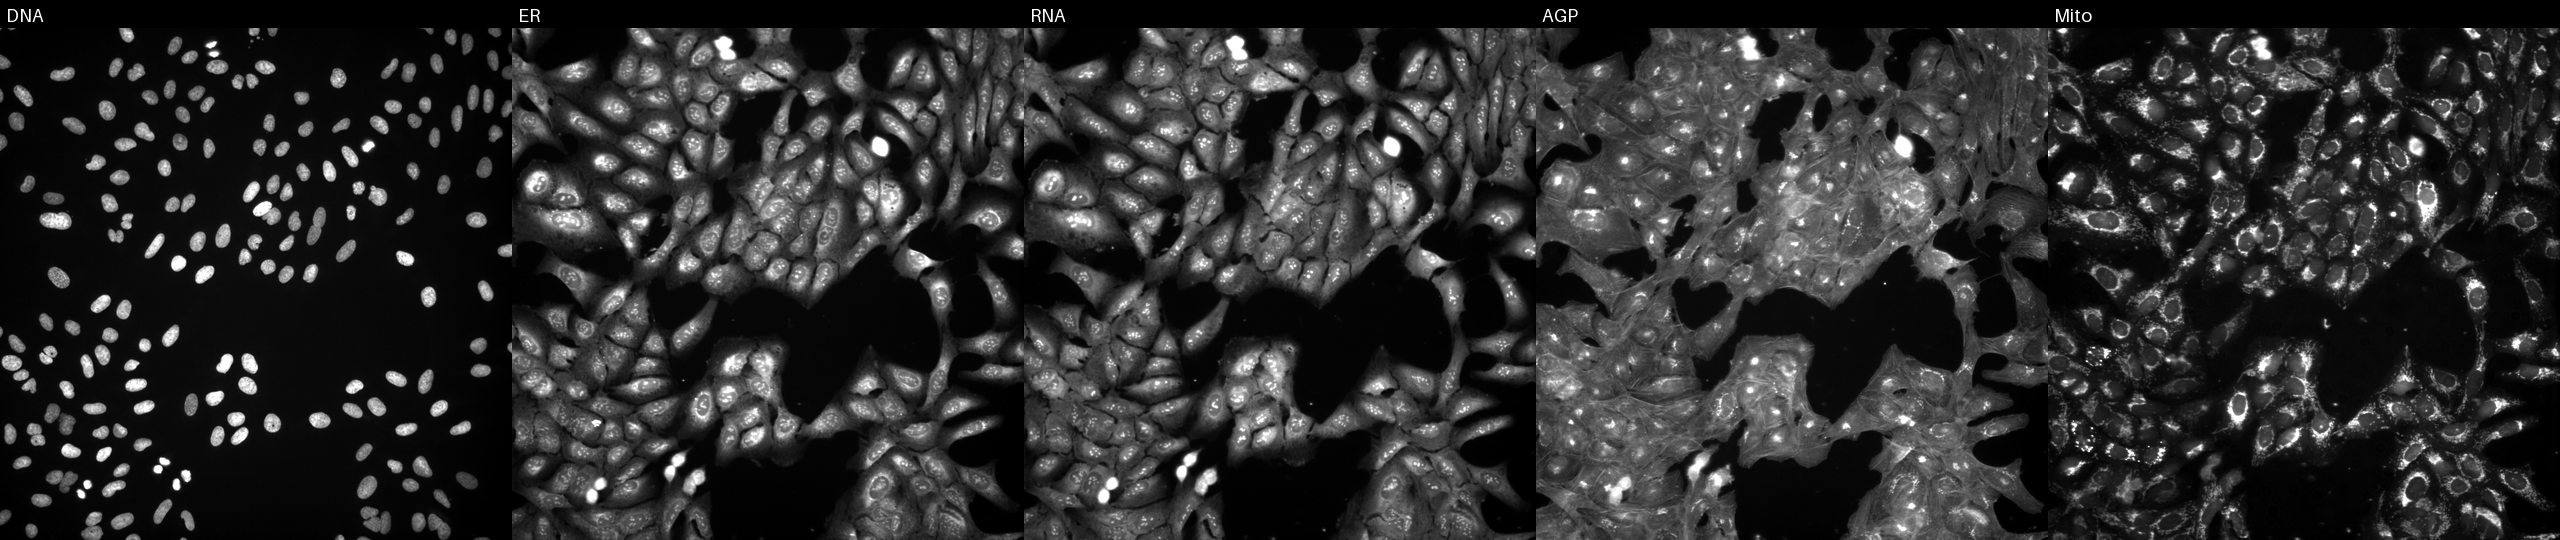
This image strip shows the five Cell Painting channels for a single field of U2OS cells treated with a small-molecule compound (InChIKey QTBWCSQGBMPECM-UHFFFAOYSA-N). Panels show, left to right, DNA, ER, RNA, AGP, and Mito. Source 3, plate JCPQC052, well K10.